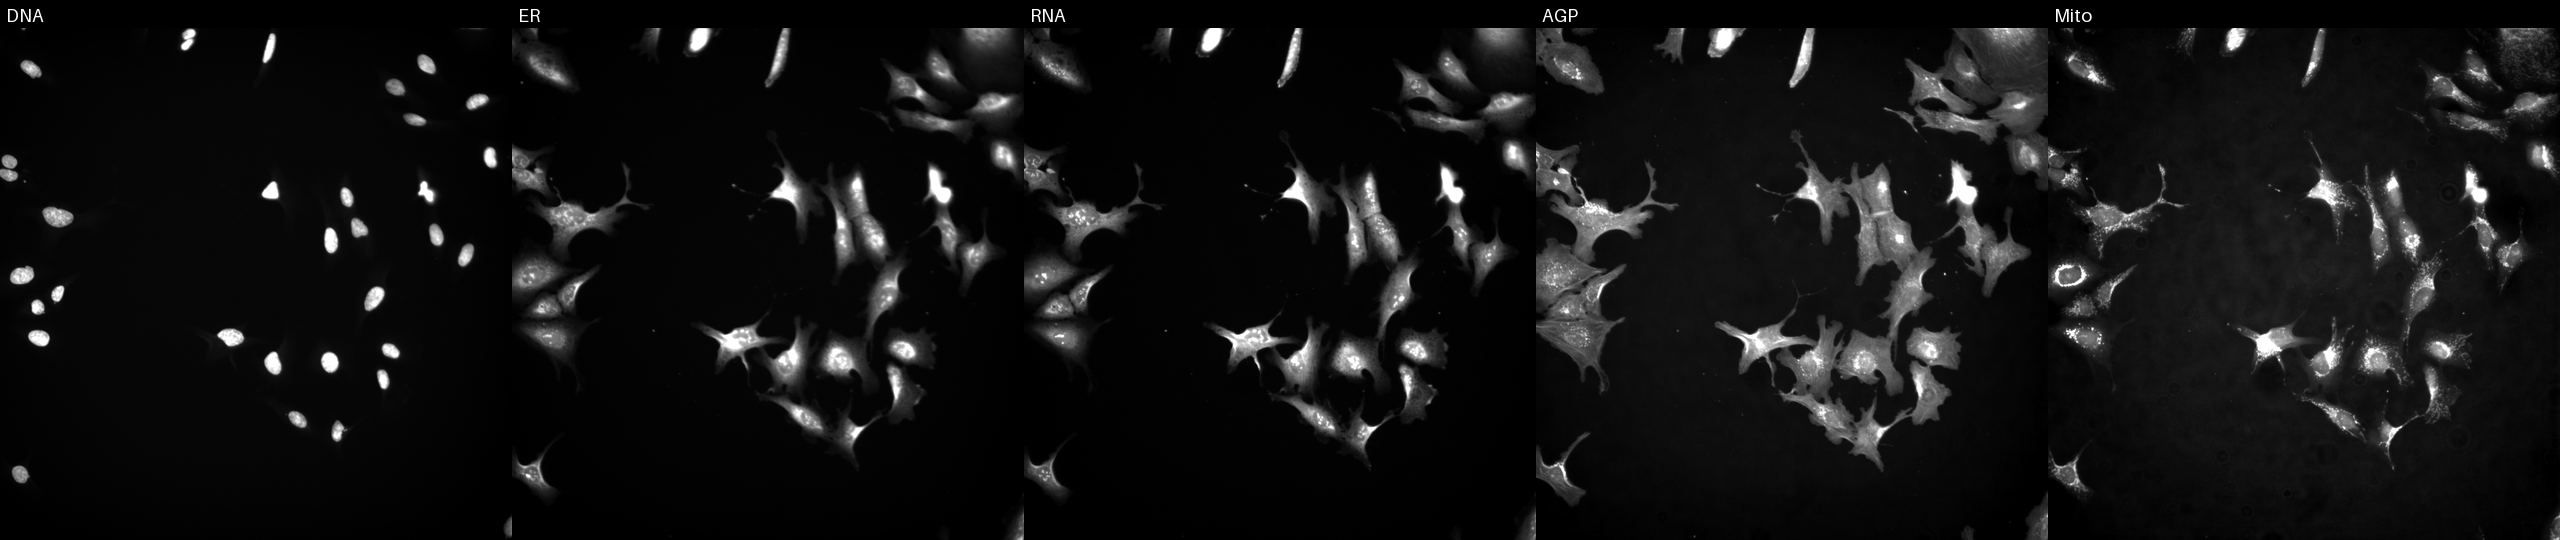
High-content fluorescence microscopy (Cell Painting). Cell line: U2OS. Perturbation: with AK1 overexpressed (ORF). The five panels, left to right, show Hoechst 33342, concanavalin A, SYTO 14, phalloidin and WGA, MitoTracker. Source 4, plate BR00123945, well C17.